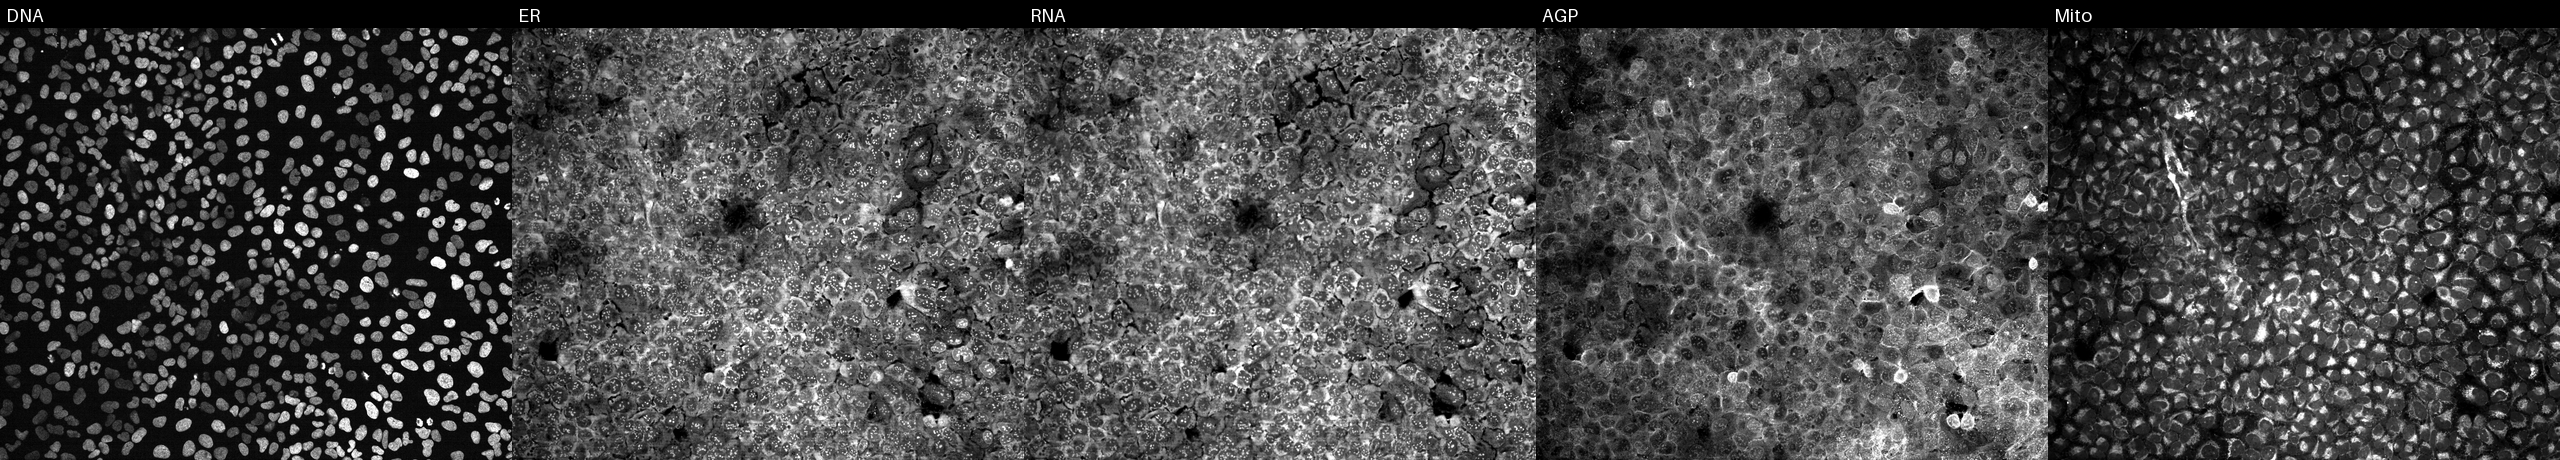
Five-channel Cell Painting image of U2OS cells treated with quinidine (positive-control compound) (JUMP id JCP2022_050797). From left to right: Hoechst 33342, concanavalin A, SYTO 14, phalloidin and WGA, MitoTracker. Source 13, plate CP-CC9-R4-04, well G01.